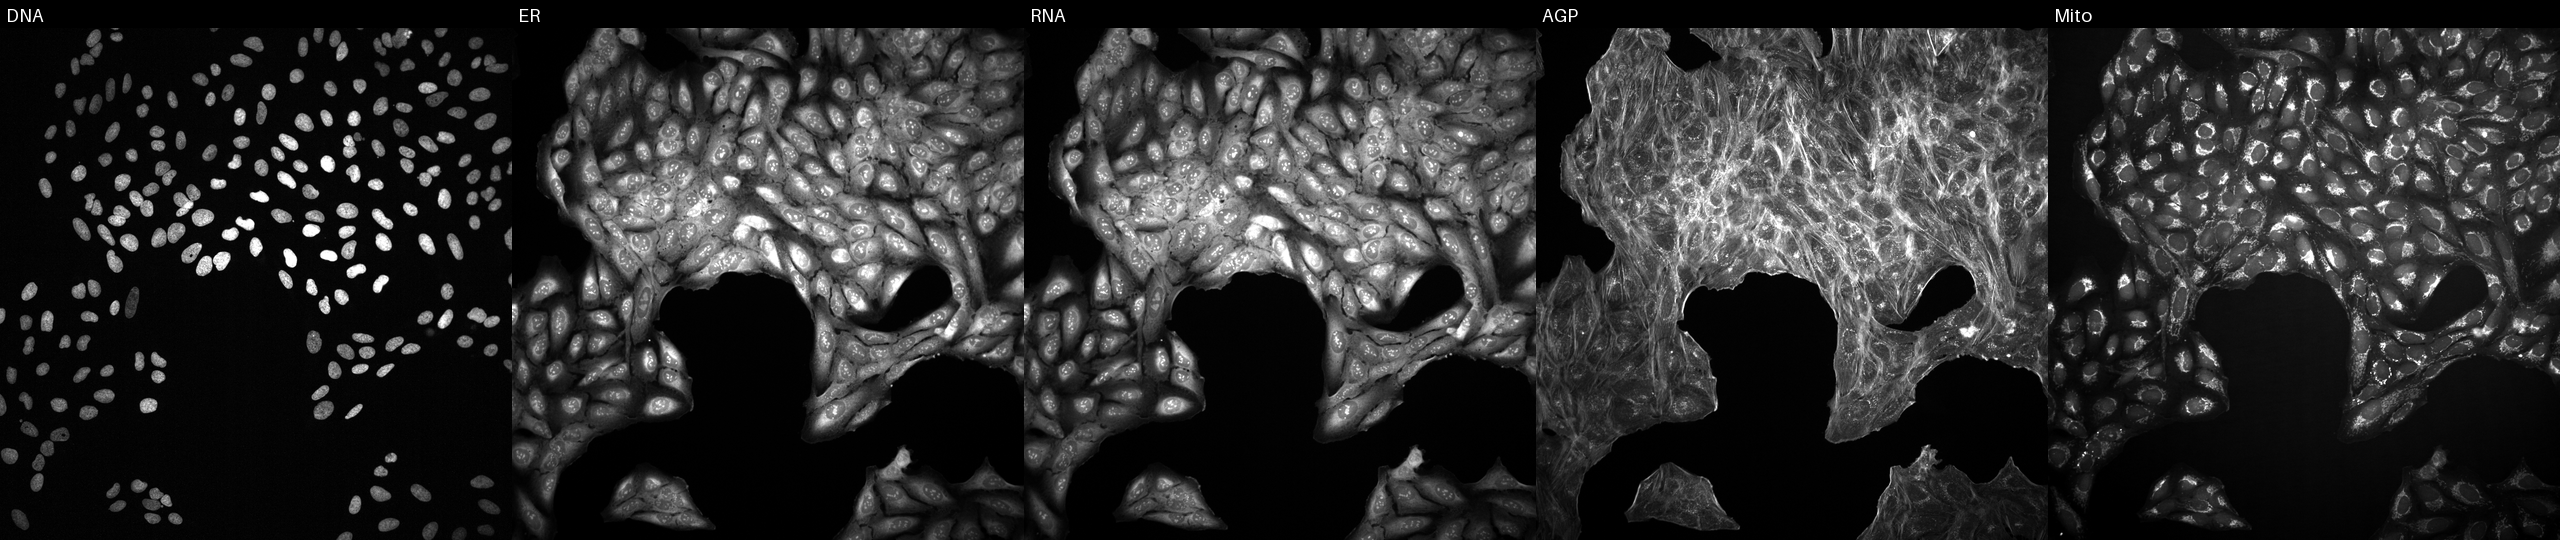
JUMP Cell Painting — TARGET2 plate. U2OS cells exposed to DMSO alone as a negative control. From left to right: DNA (nuclei); ER (endoplasmic reticulum); RNA (nucleoli and cytoplasmic RNA); AGP (actin cytoskeleton, Golgi, and plasma membrane); Mito (mitochondria).